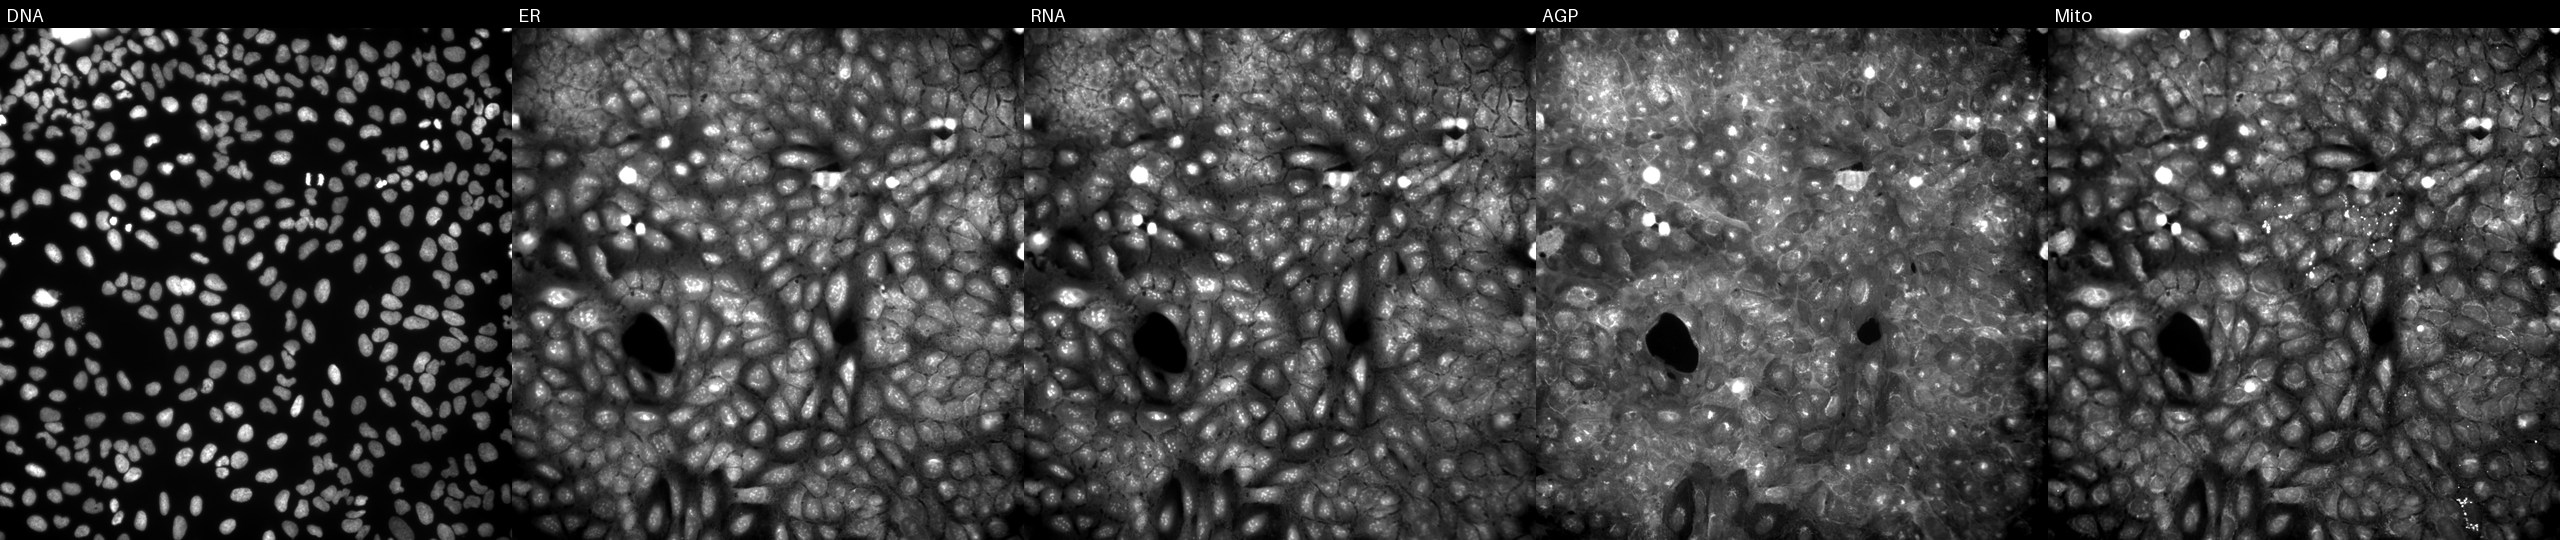
This image strip shows the five Cell Painting channels for a single field of U2OS cells exposed to a small-molecule compound (InChIKey SMNWRDYSTFYTES-UHFFFAOYSA-N) [SMILES: CCOc1ccc2cc(-c3n[nH]c(=Nc4ccccc4F)s3)c(=O)oc2c1]. The five panels, left to right, show Hoechst 33342, concanavalin A, SYTO 14, phalloidin and WGA, MitoTracker.